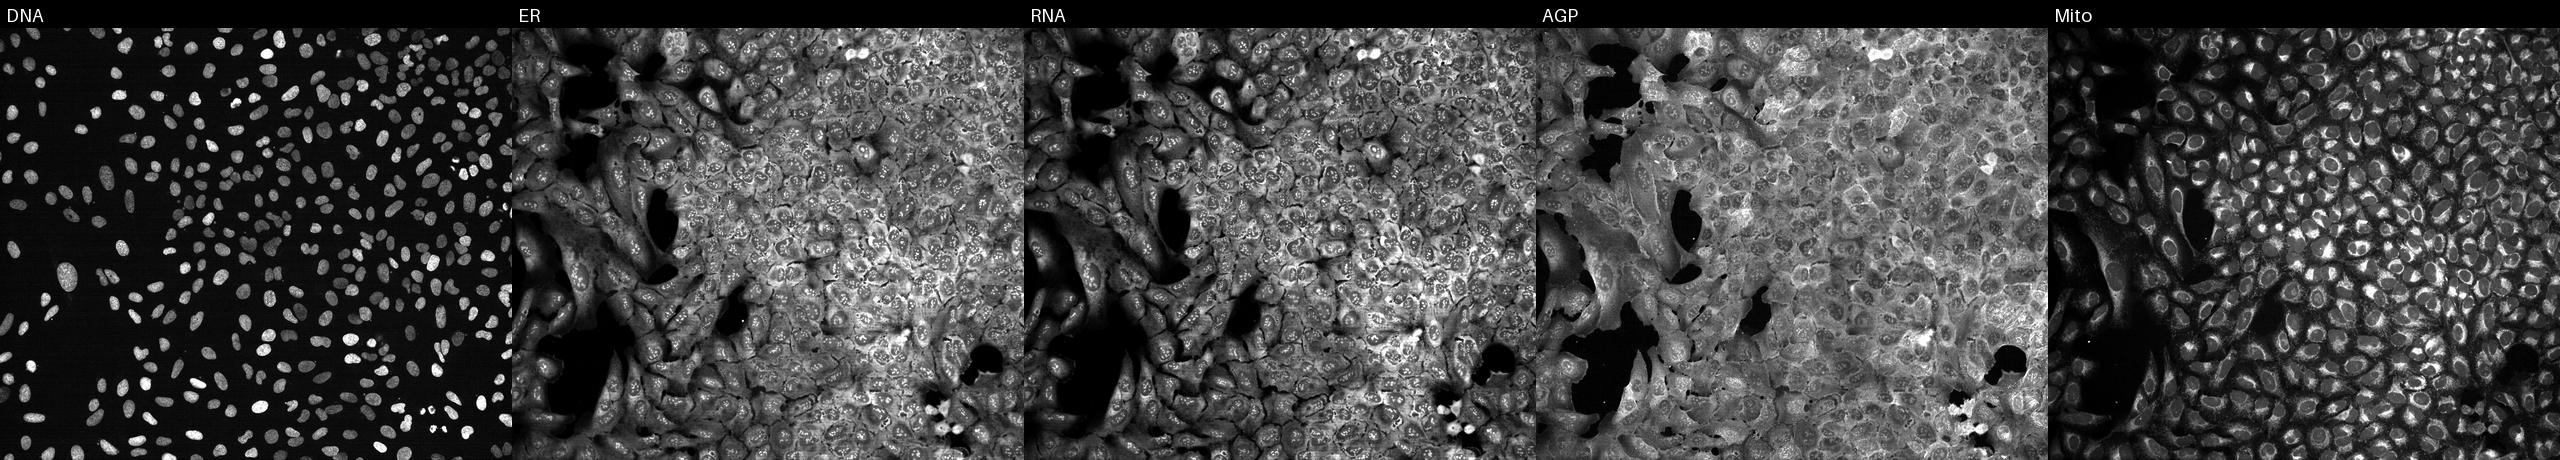
High-content fluorescence microscopy (Cell Painting). Cell line: U2OS. Perturbation: following CRISPR knockout of CPS1. From left to right: DNA (nuclei); ER (endoplasmic reticulum); RNA (nucleoli and cytoplasmic RNA); AGP (actin cytoskeleton, Golgi, and plasma membrane); Mito (mitochondria). Source 13, plate CP-CC9-R3-02, well C14.